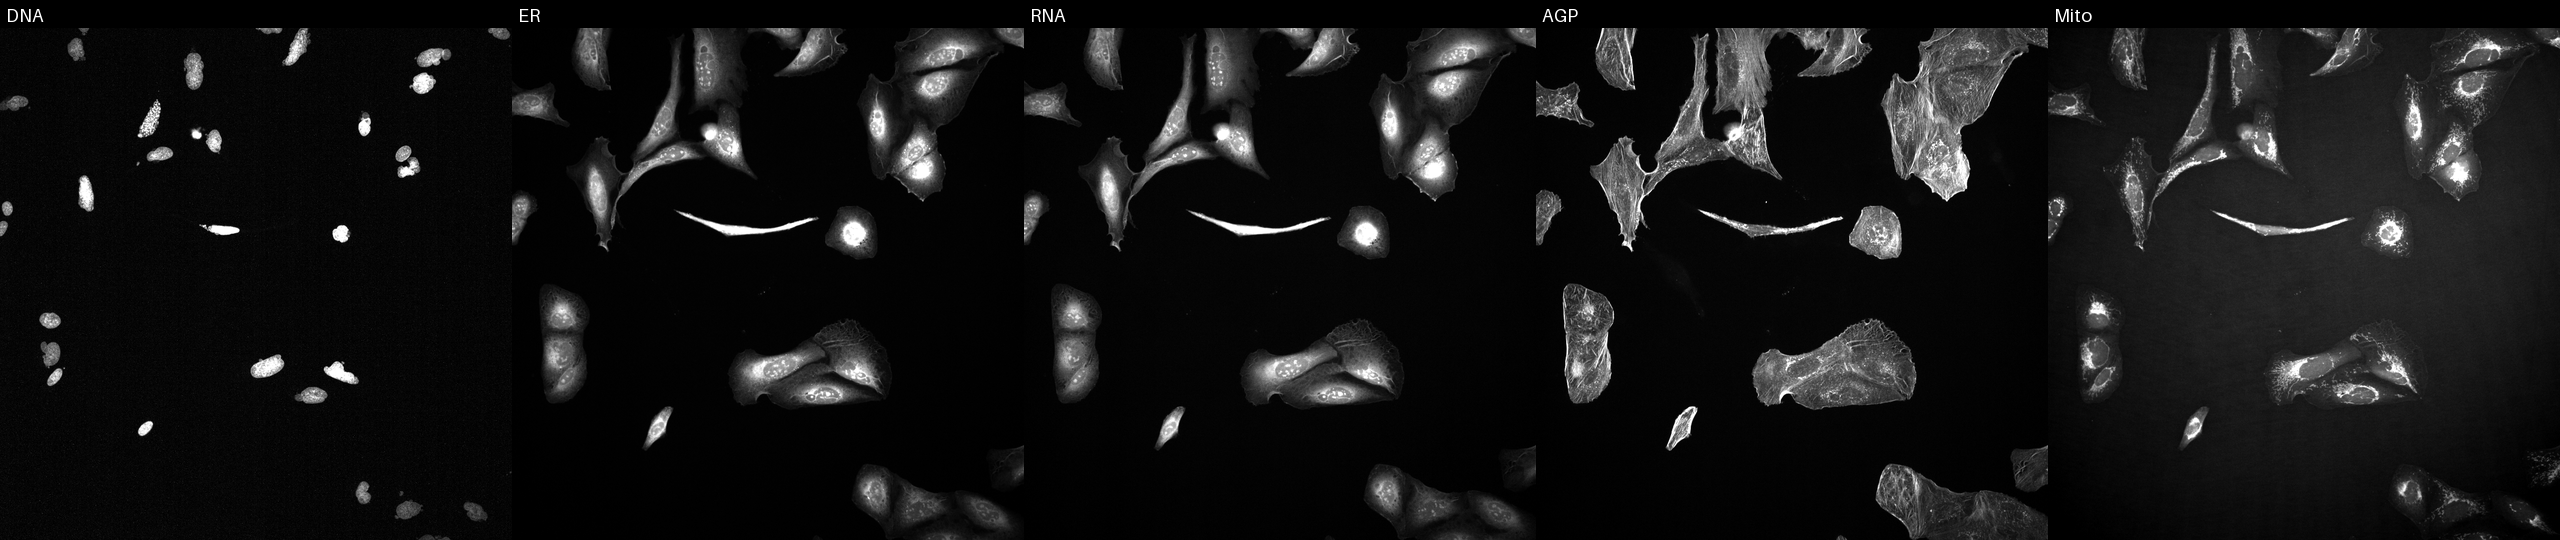
From left to right: DNA (nuclei); ER (endoplasmic reticulum); RNA (nucleoli and cytoplasmic RNA); AGP (actin cytoskeleton, Golgi, and plasma membrane); Mito (mitochondria). U2OS osteosarcoma cells perturbed with a small-molecule compound (InChIKey KRBSMMVJJVHVCB-UHFFFAOYSA-N) (JUMP id JCP2022_046462). Cell Painting assay, JUMP-CP dataset.